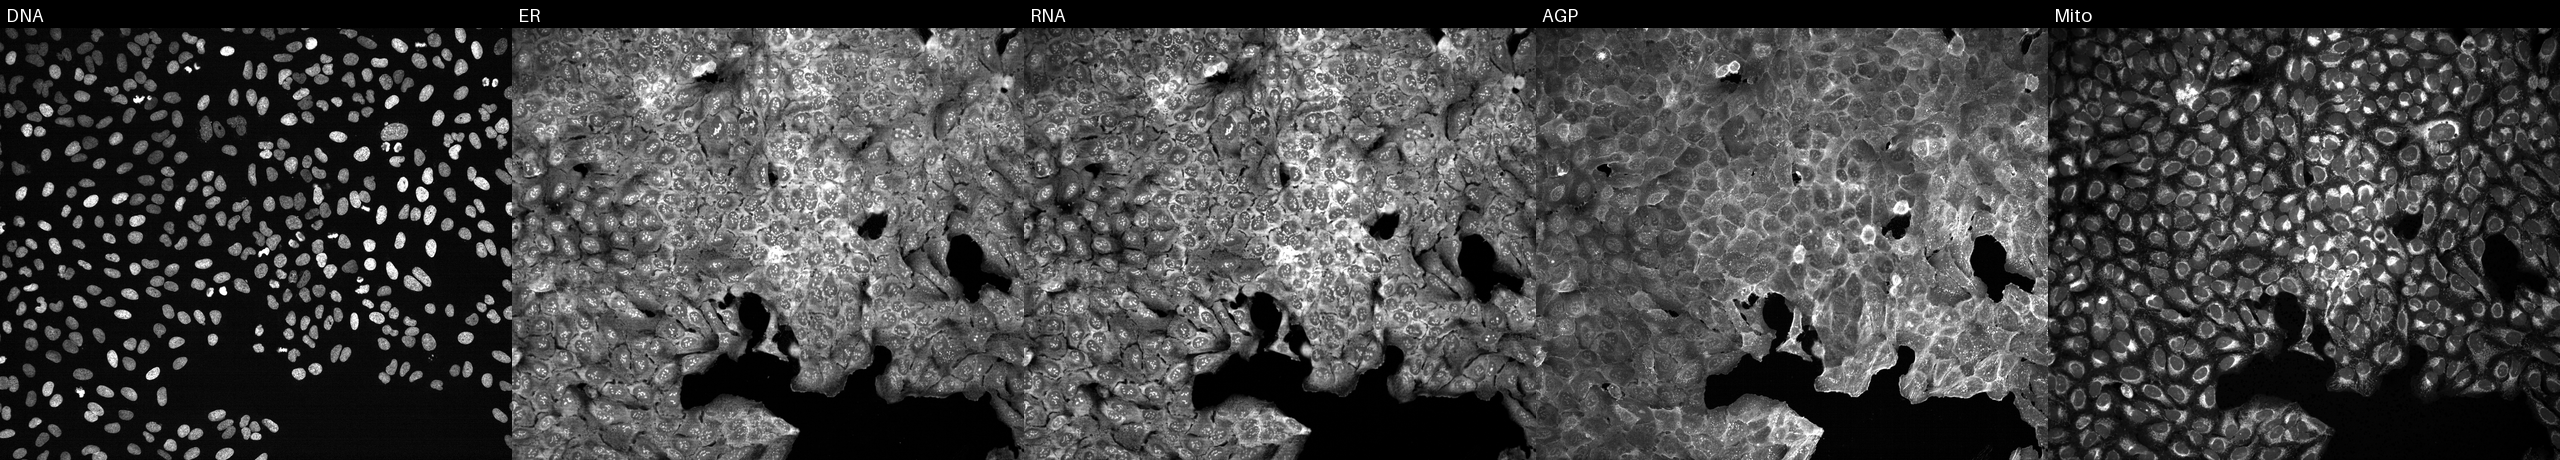
From left to right: DNA, ER, RNA, AGP, and Mito. U2OS osteosarcoma cells with no CRISPR guide (negative control) (JUMP id JCP2022_800001). Cell Painting assay, JUMP-CP dataset.